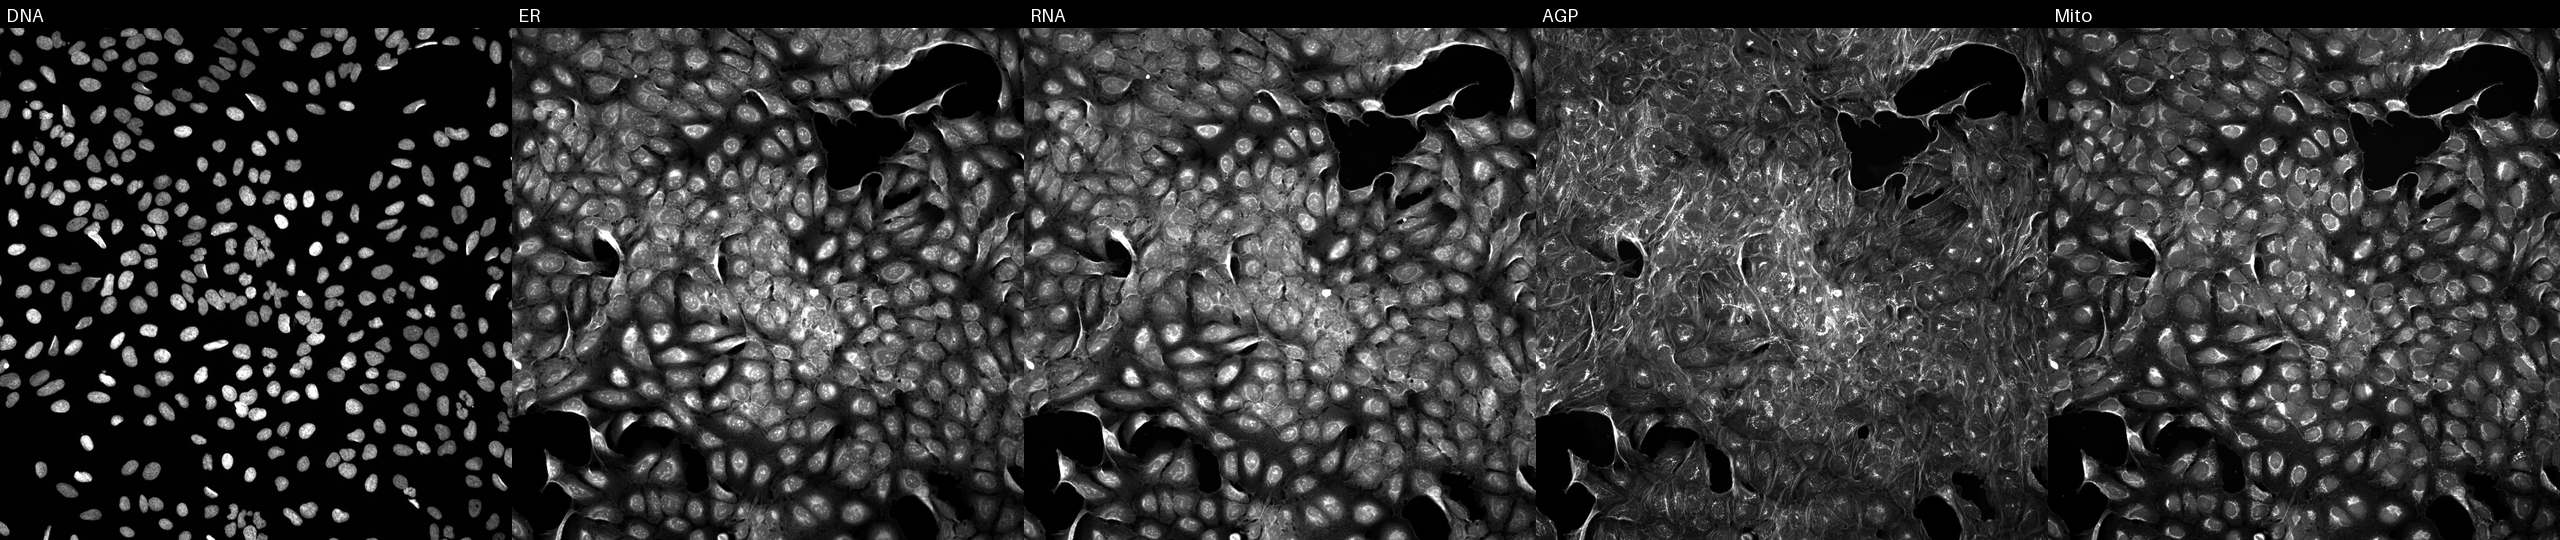
This image strip shows the five Cell Painting channels for a single field of U2OS cells treated with a small-molecule compound [SMILES: CN(CC1CCOC1)C(=O)Nc1cccc(Cl)c1F] (JUMP id JCP2022_053044). Channels (left→right): DNA (nuclei); ER (endoplasmic reticulum); RNA (nucleoli and cytoplasmic RNA); AGP (actin cytoskeleton, Golgi, and plasma membrane); Mito (mitochondria). Source 5, plate APTJUM106, well N15.